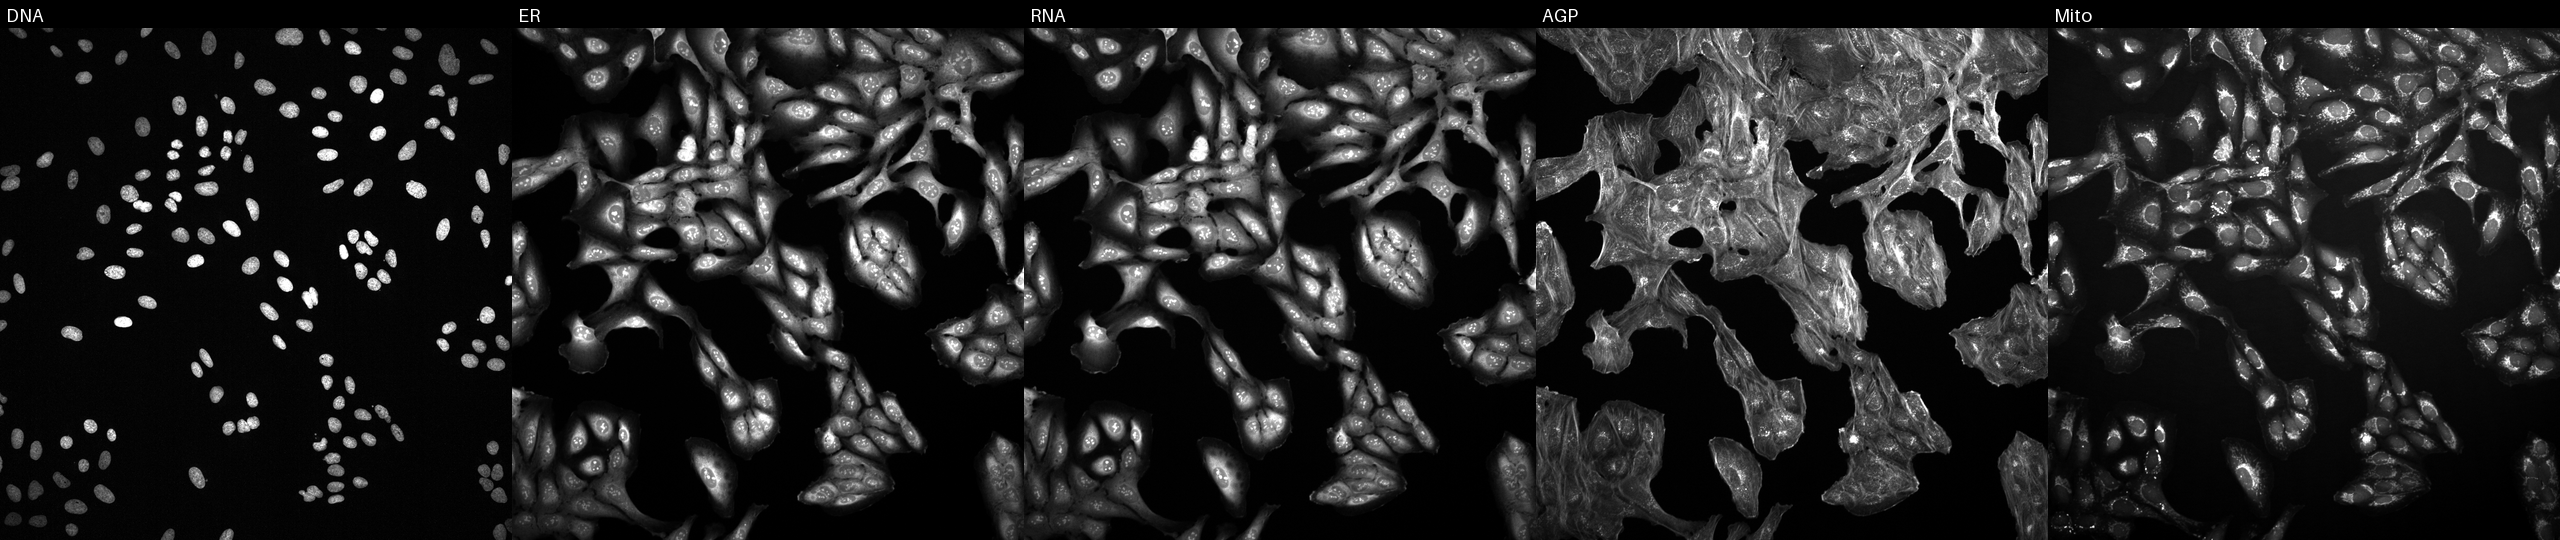
U2OS cells, Cell Painting assay, exposed to a small-molecule compound (InChIKey CMSMOCZEIVJLDB-UHFFFAOYSA-N) [SMILES: O=P1(N(CCCl)CCCl)NCCCO1]. From left to right: DNA, ER, RNA, AGP, and Mito. Each panel is percentile-stretched 16-bit fluorescence.